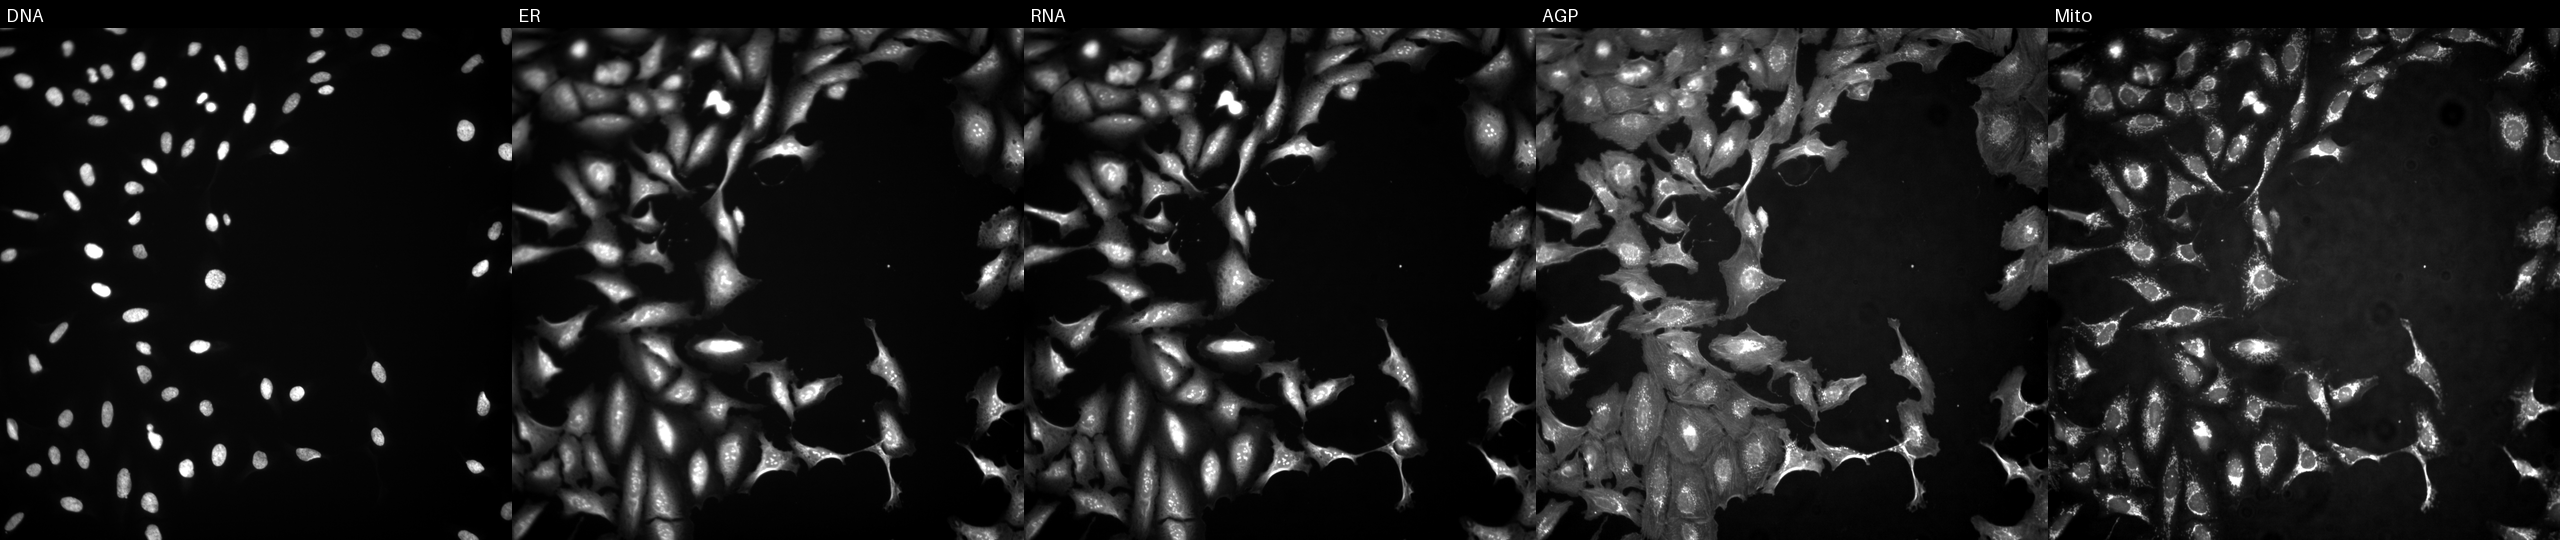
JUMP Cell Painting — ORF plate. U2OS cells with FOSL2 overexpressed (ORF). From left to right: DNA (nuclei); ER (endoplasmic reticulum); RNA (nucleoli and cytoplasmic RNA); AGP (actin cytoskeleton, Golgi, and plasma membrane); Mito (mitochondria). Source 4, plate BR00117035, well B24.